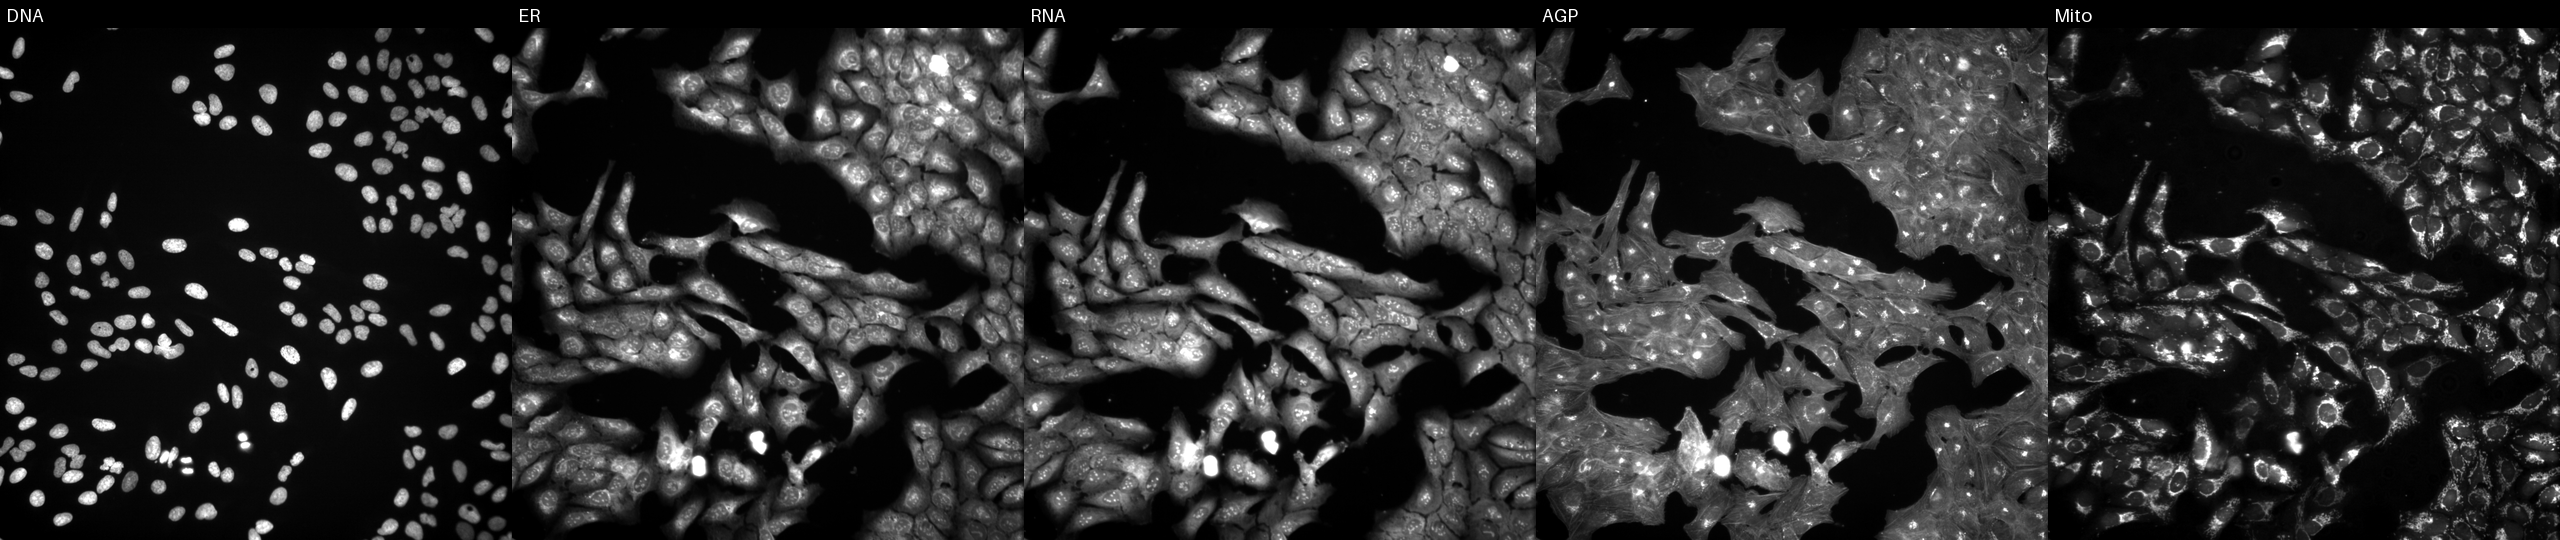
High-content fluorescence microscopy (Cell Painting). Cell line: U2OS. Perturbation: exposed to a small-molecule compound (InChIKey WPTSZTJNUDLTHZ-UHFFFAOYSA-N) [SMILES: O=C(CSc1ncnc2ccccc12)c1ccco1] (JUMP id JCP2022_100373). From left to right: DNA, ER, RNA, AGP, and Mito.